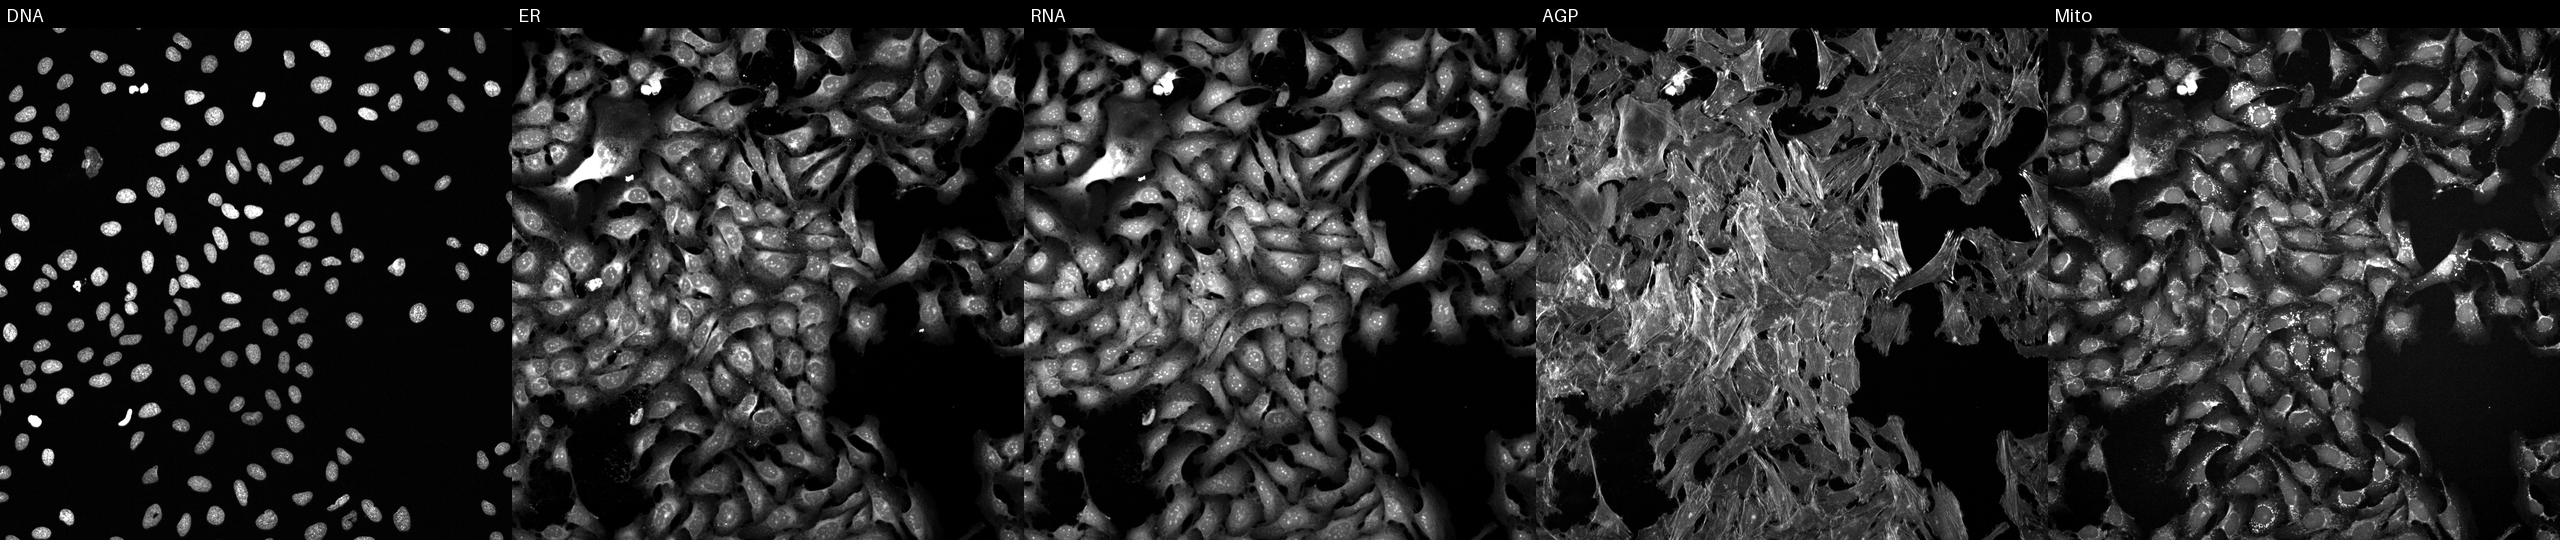
Five-channel Cell Painting image of U2OS cells treated with FK-866 (positive-control compound) (JUMP id JCP2022_046054). Channels (left→right): DNA (nuclei); ER (endoplasmic reticulum); RNA (nucleoli and cytoplasmic RNA); AGP (actin cytoskeleton, Golgi, and plasma membrane); Mito (mitochondria). Source 6, plate 110000293083, well H24.